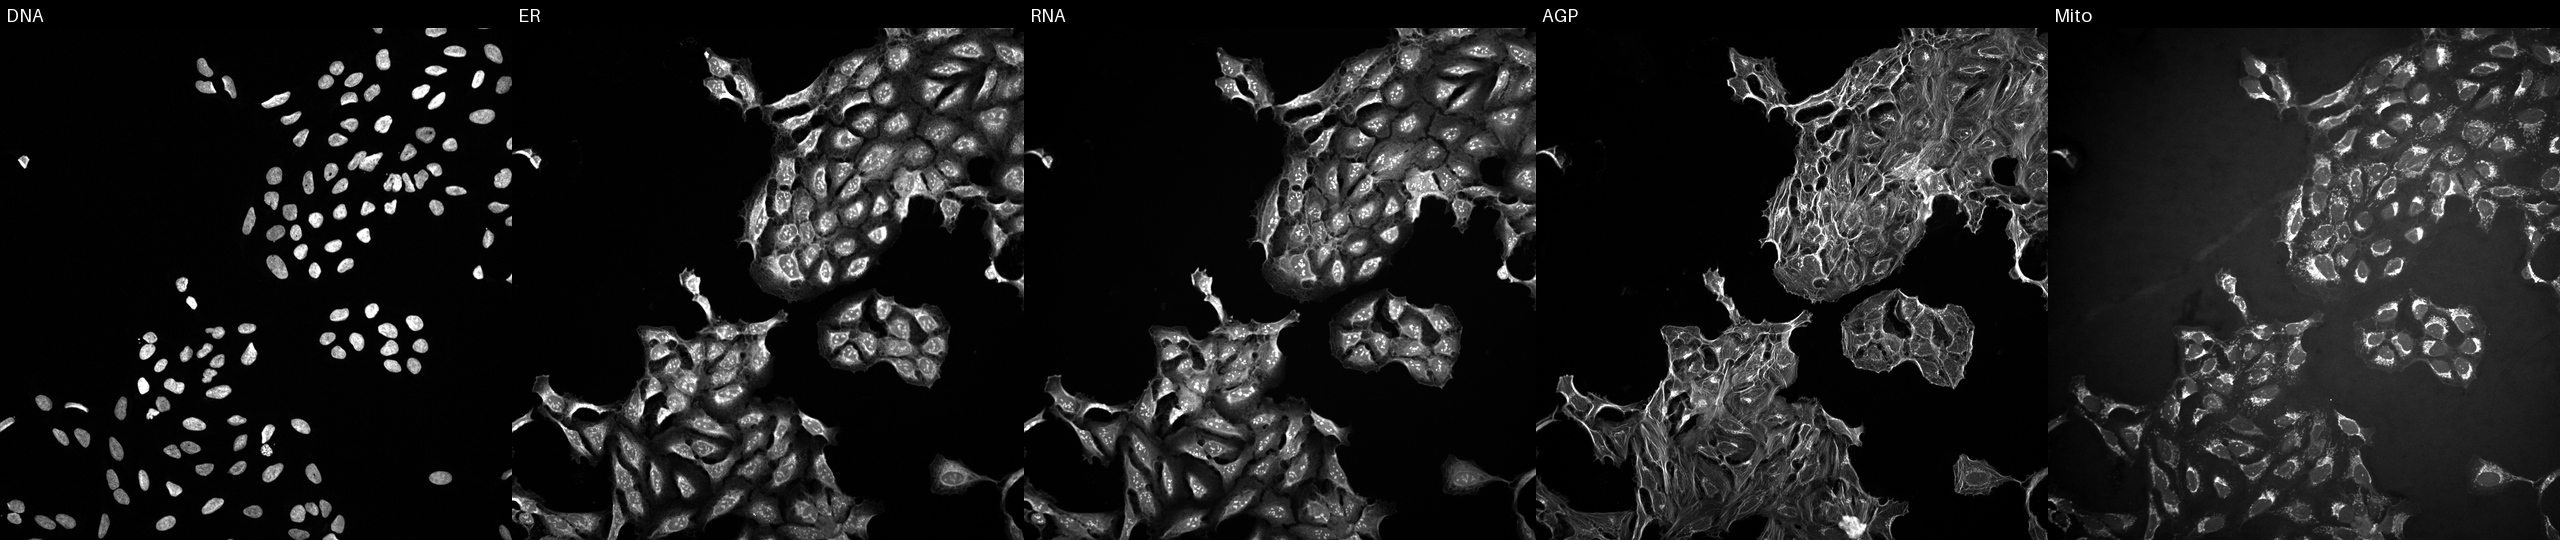
Five-channel Cell Painting image of U2OS cells treated with DMSO vehicle only (negative control). Channels (left→right): DNA (nuclei); ER (endoplasmic reticulum); RNA (nucleoli and cytoplasmic RNA); AGP (actin cytoskeleton, Golgi, and plasma membrane); Mito (mitochondria).